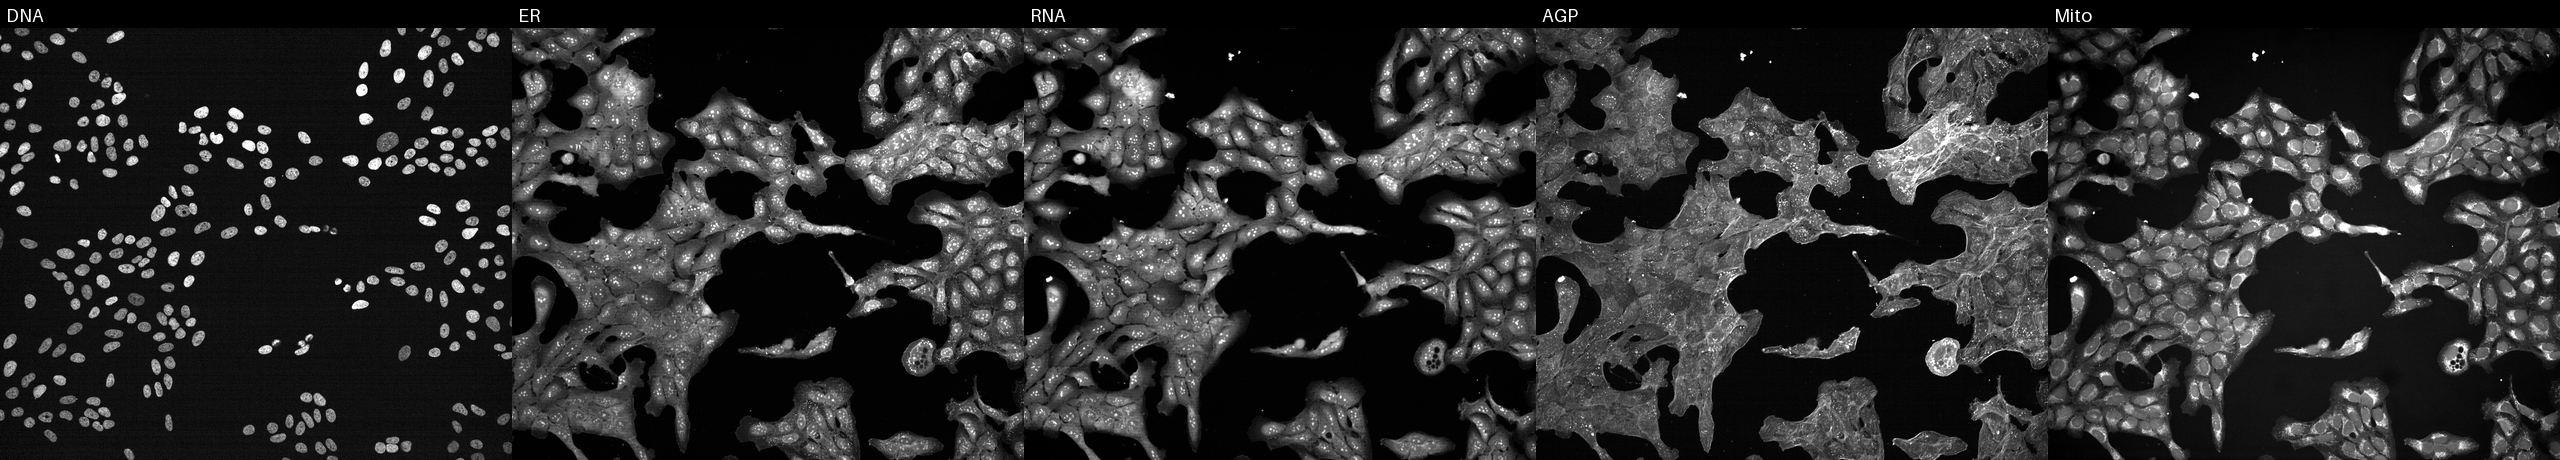
JUMP Cell Painting — TARGET2 plate. U2OS cells perturbed with a small-molecule compound (InChIKey PHOGQKDIVUJGMJ-UHFFFAOYSA-N) (JUMP id JCP2022_068634). The five panels, left to right, show DNA (nuclei); ER (endoplasmic reticulum); RNA (nucleoli and cytoplasmic RNA); AGP (actin cytoskeleton, Golgi, and plasma membrane); Mito (mitochondria).